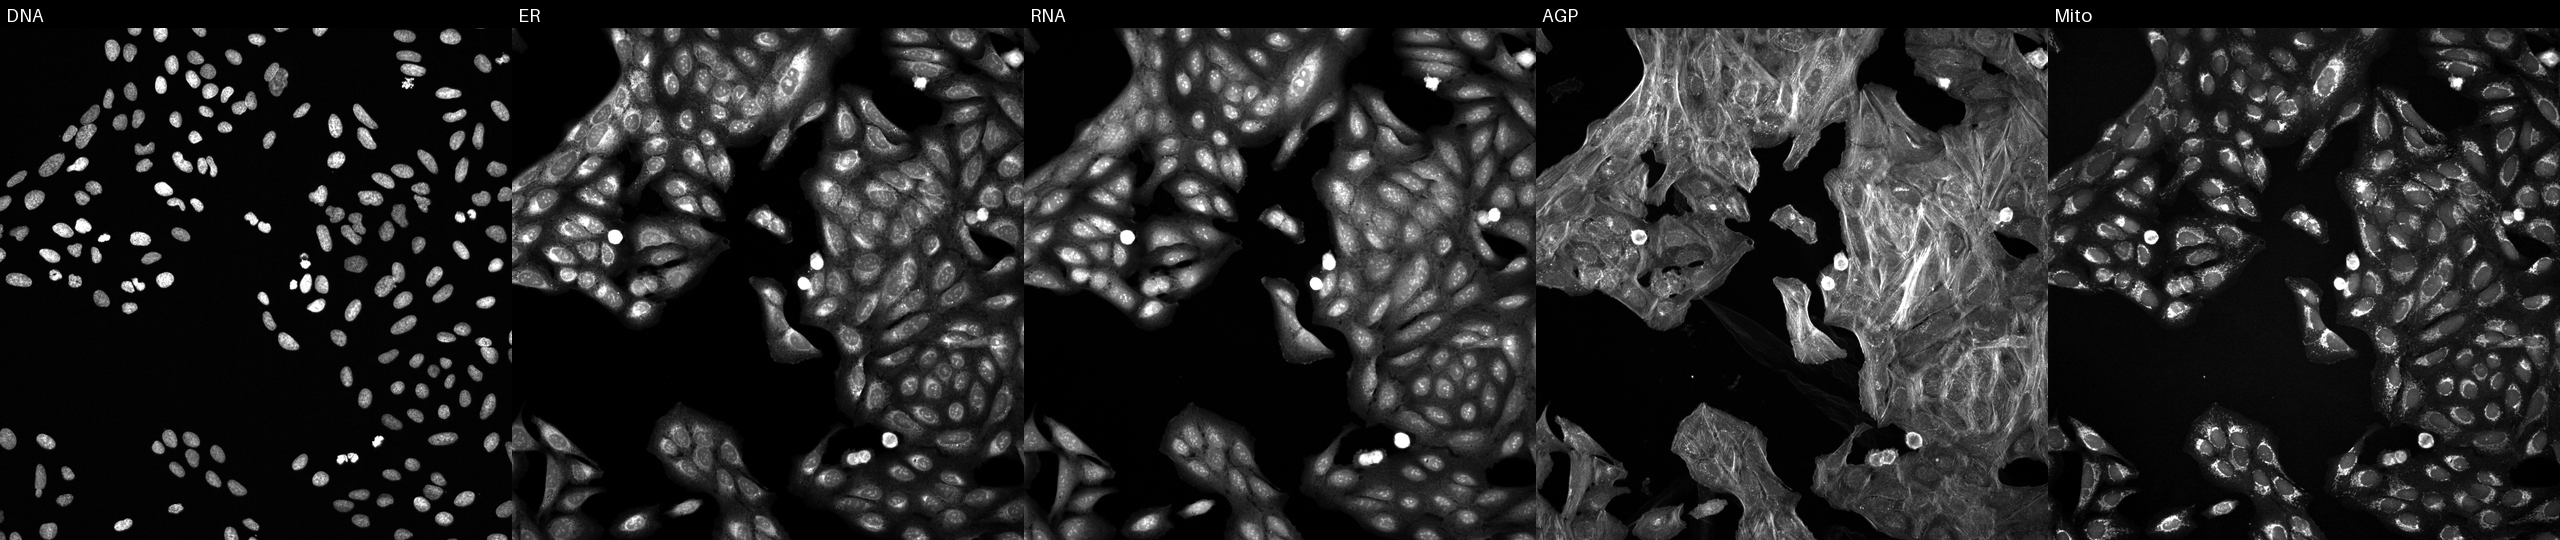
This image strip shows the five Cell Painting channels for a single field of U2OS cells perturbed with a small-molecule compound (InChIKey QWJOPXDAQCDRRM-UHFFFAOYSA-N) (JUMP id JCP2022_076300). Panels show, left to right, Hoechst 33342, concanavalin A, SYTO 14, phalloidin and WGA, MitoTracker. Source 6, plate 110000293093, well M16.